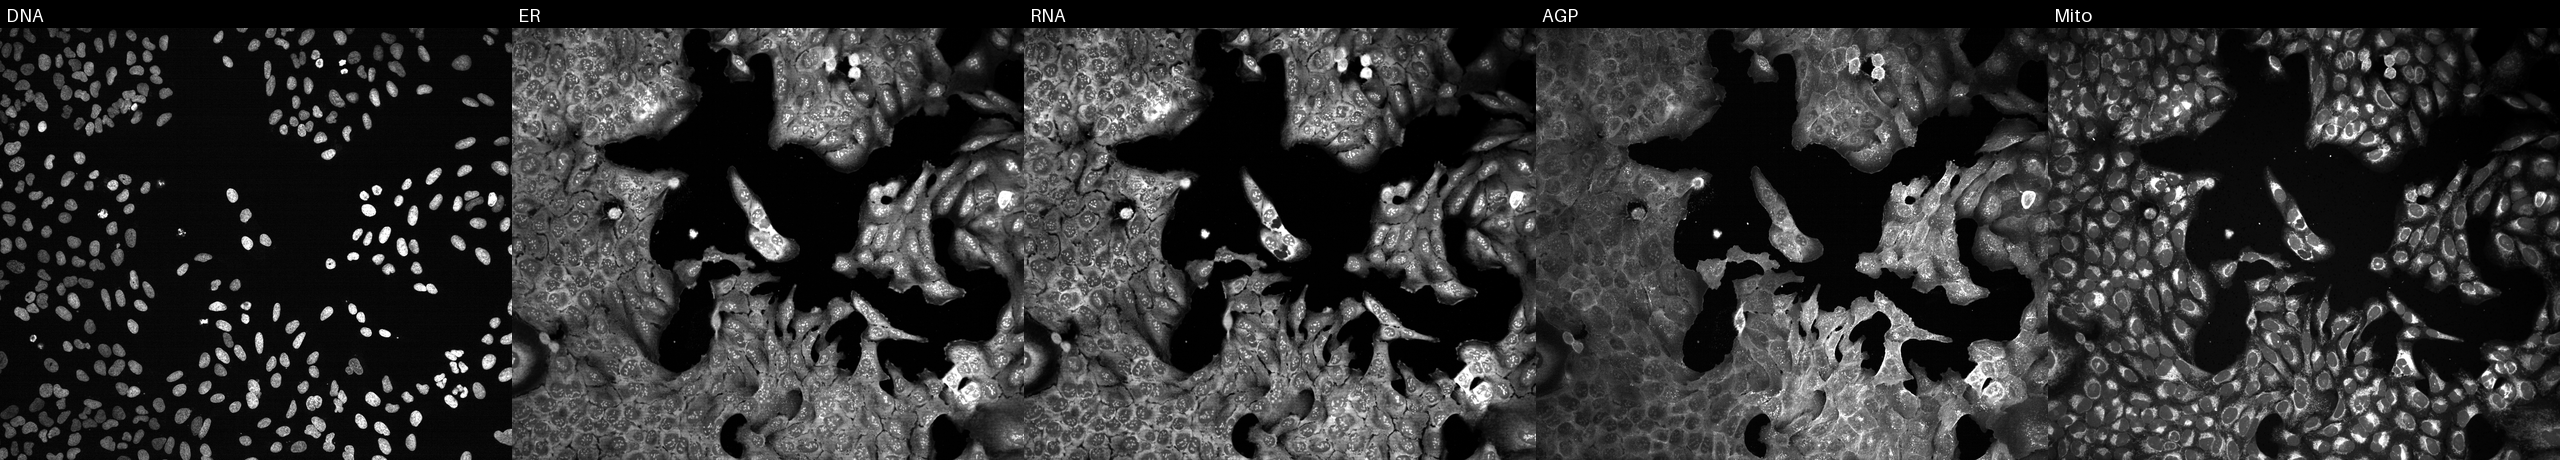
JUMP Cell Painting — CRISPR plate. U2OS cells CRISPR-edited to disrupt IMMP1L. Panels show, left to right, DNA, ER, RNA, AGP, and Mito.